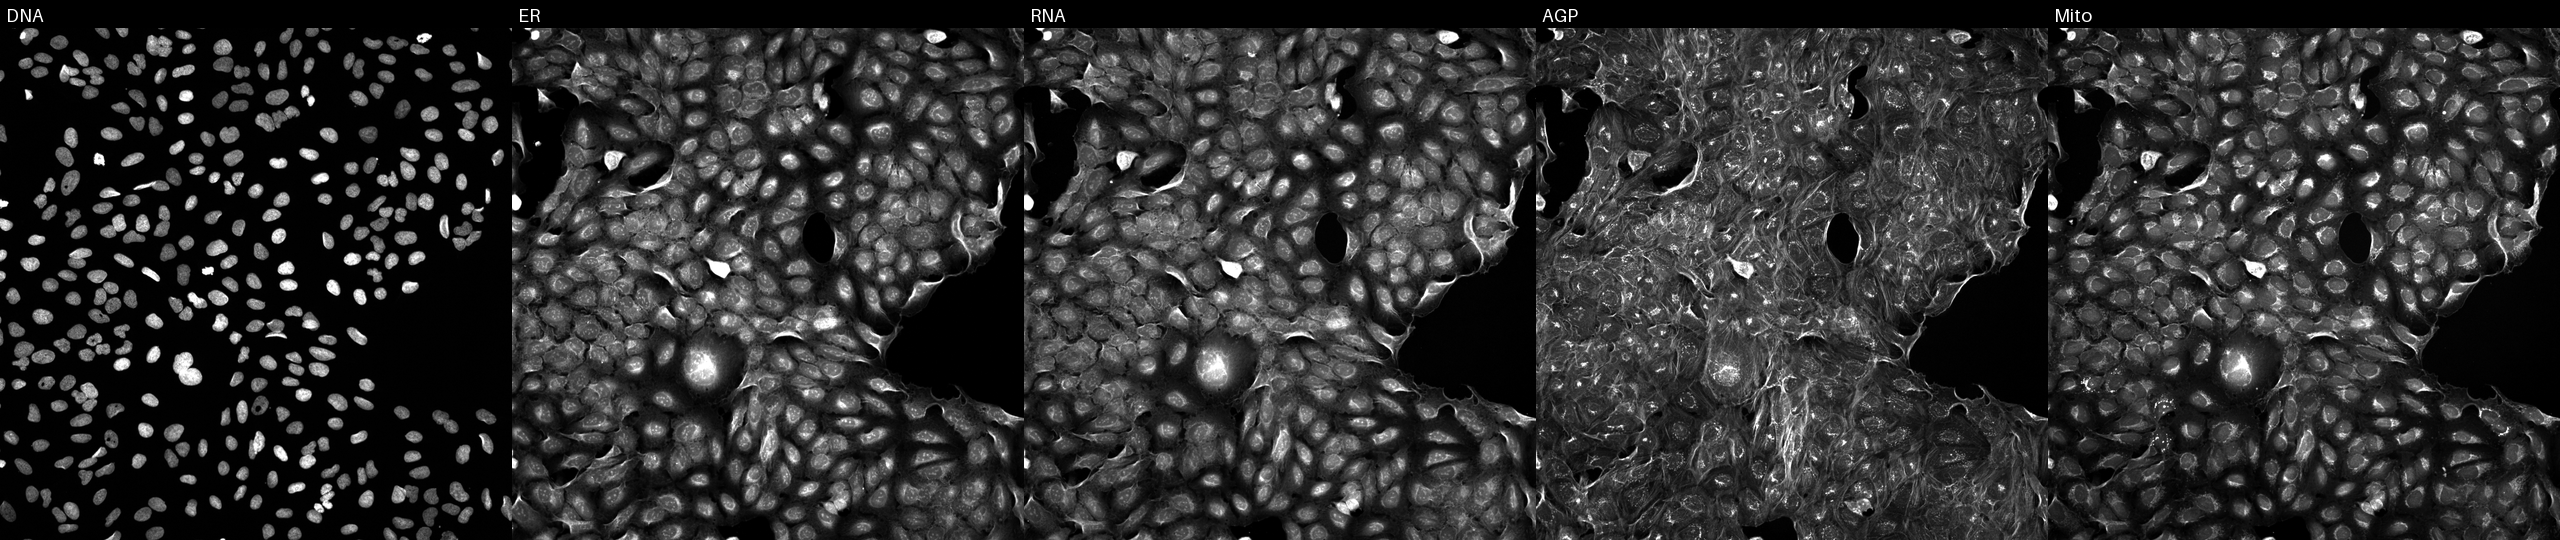
The five panels, left to right, show DNA, ER, RNA, AGP, and Mito. U2OS osteosarcoma cells perturbed with a small-molecule compound [SMILES: Cc1onc(-c2ccccc2)c1-c1nnc(CNC(C)c2ccc(S(C)(=O)=O)cc2)o1] (JUMP id JCP2022_045336). Cell Painting assay, JUMP-CP dataset.